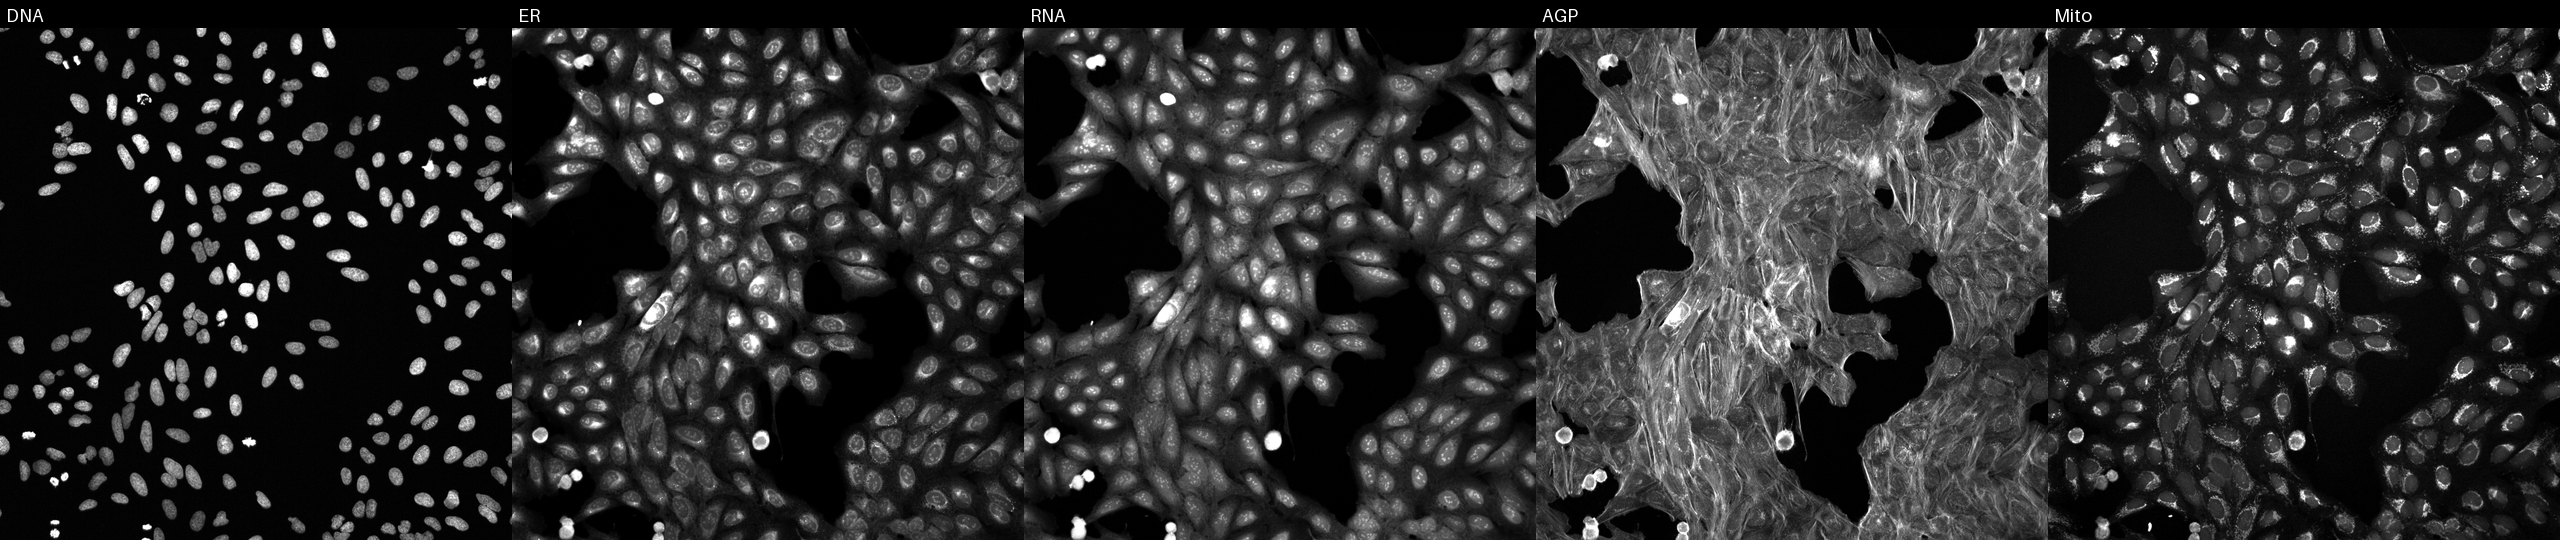
Five-channel Cell Painting image of U2OS cells perturbed with a small-molecule compound (InChIKey HGVDHZBSSITLCT-UHFFFAOYSA-N) (JUMP id JCP2022_030094). From left to right: Hoechst 33342, concanavalin A, SYTO 14, phalloidin and WGA, MitoTracker.